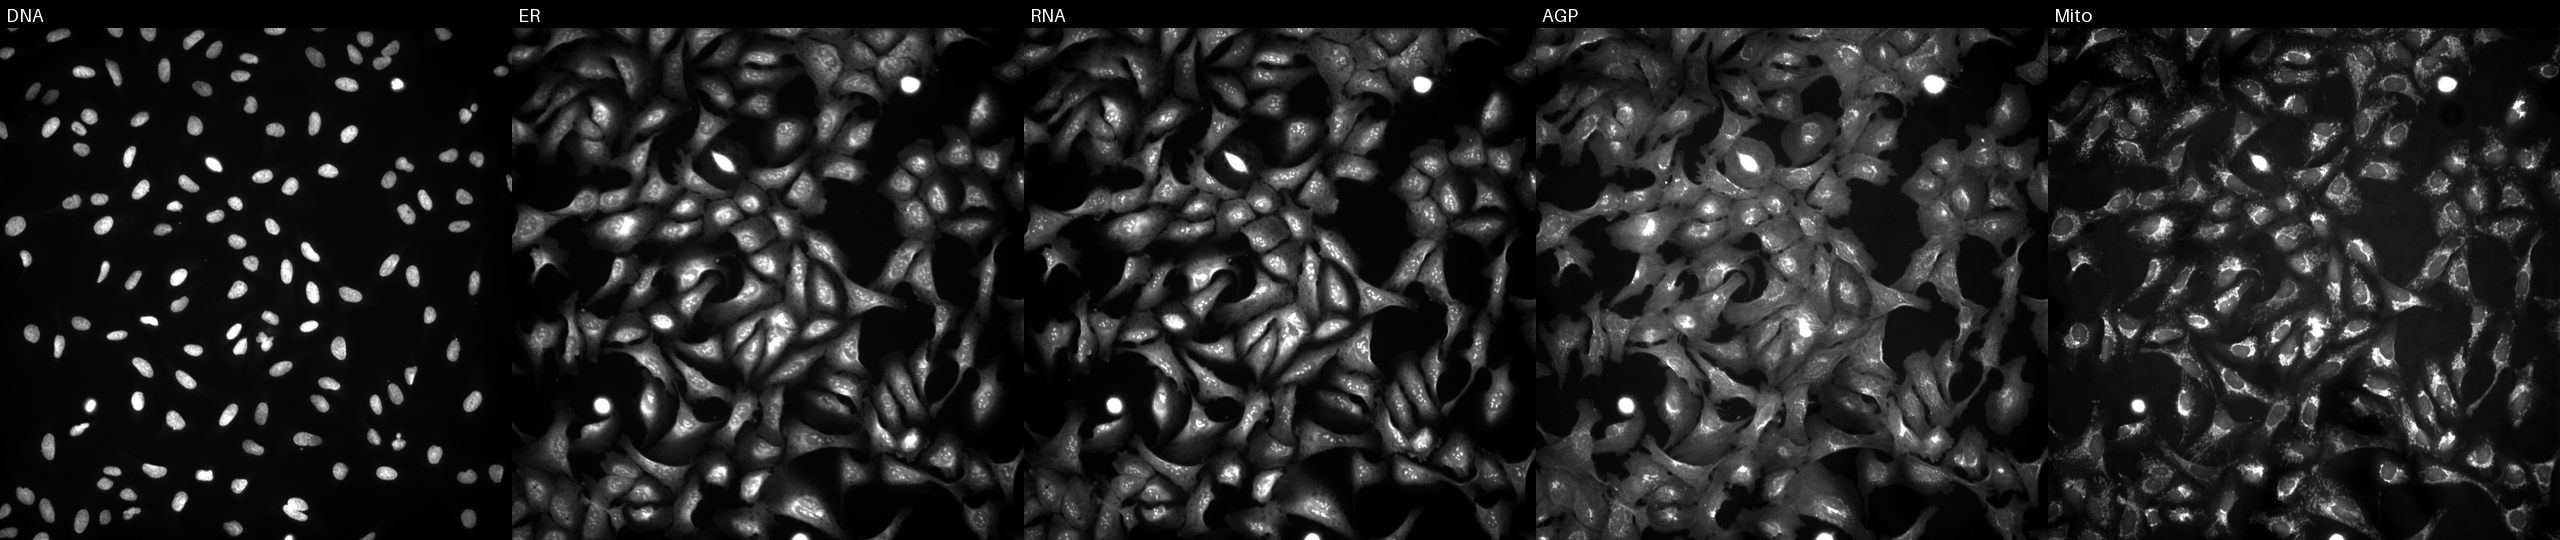
This image strip shows the five Cell Painting channels for a single field of U2OS cells overexpressing GNB4 via ORF transduction. Panels show, left to right, Hoechst 33342, concanavalin A, SYTO 14, phalloidin and WGA, MitoTracker.